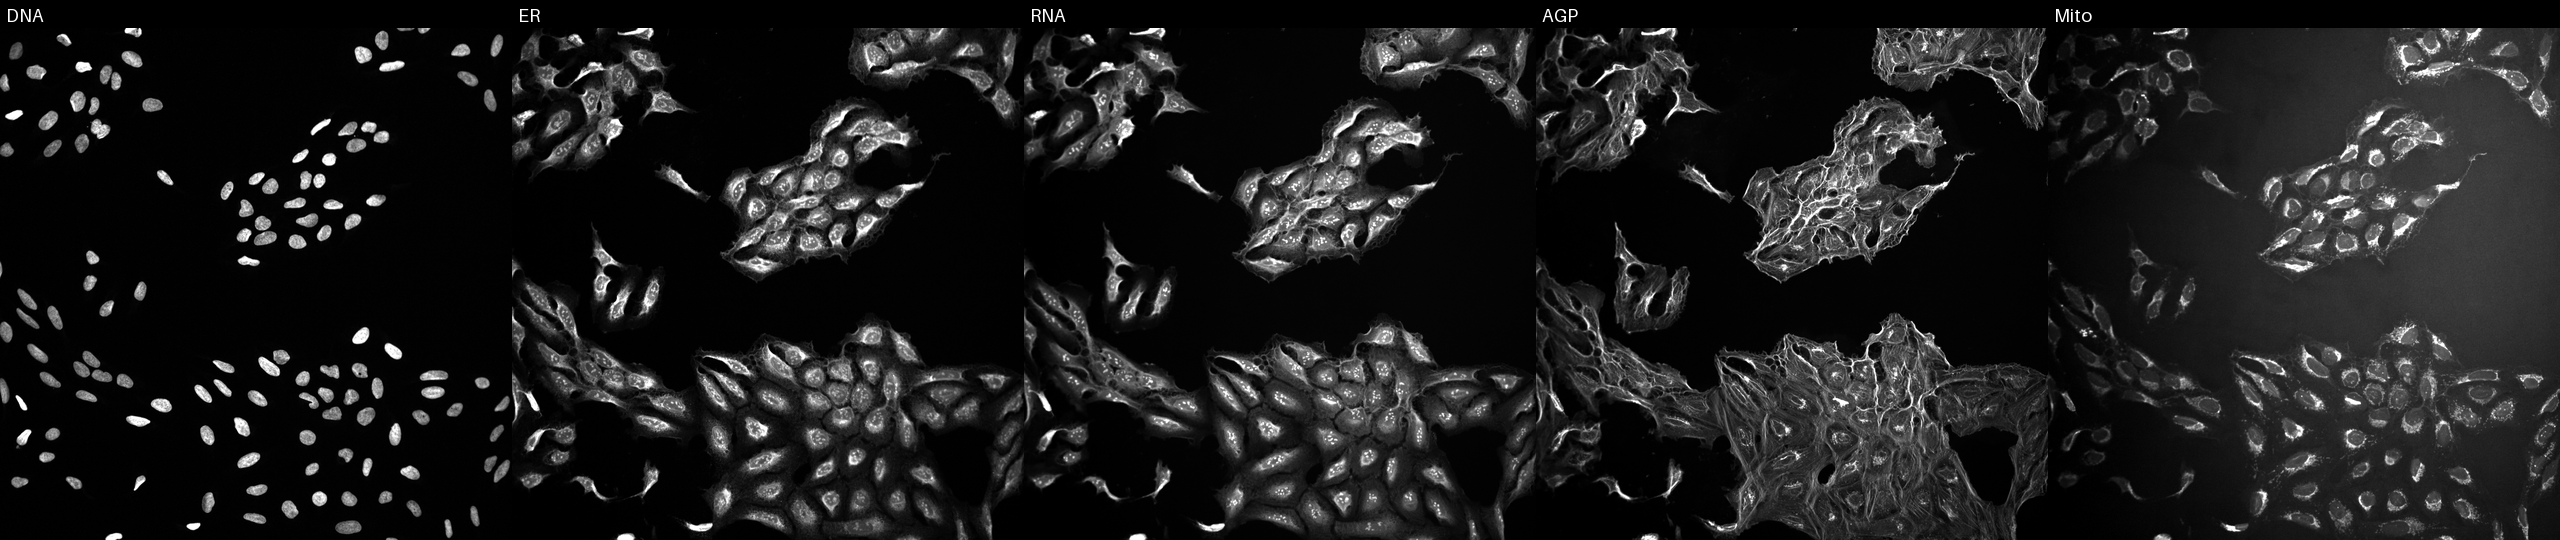
High-content fluorescence microscopy (Cell Painting). Cell line: U2OS. Perturbation: perturbed with a small-molecule compound [SMILES: N=c1[nH]c(F)nc2c1ncn2C1OC(CO)C(O)C1O] (JUMP id JCP2022_029186). From left to right: DNA (nuclei); ER (endoplasmic reticulum); RNA (nucleoli and cytoplasmic RNA); AGP (actin cytoskeleton, Golgi, and plasma membrane); Mito (mitochondria).